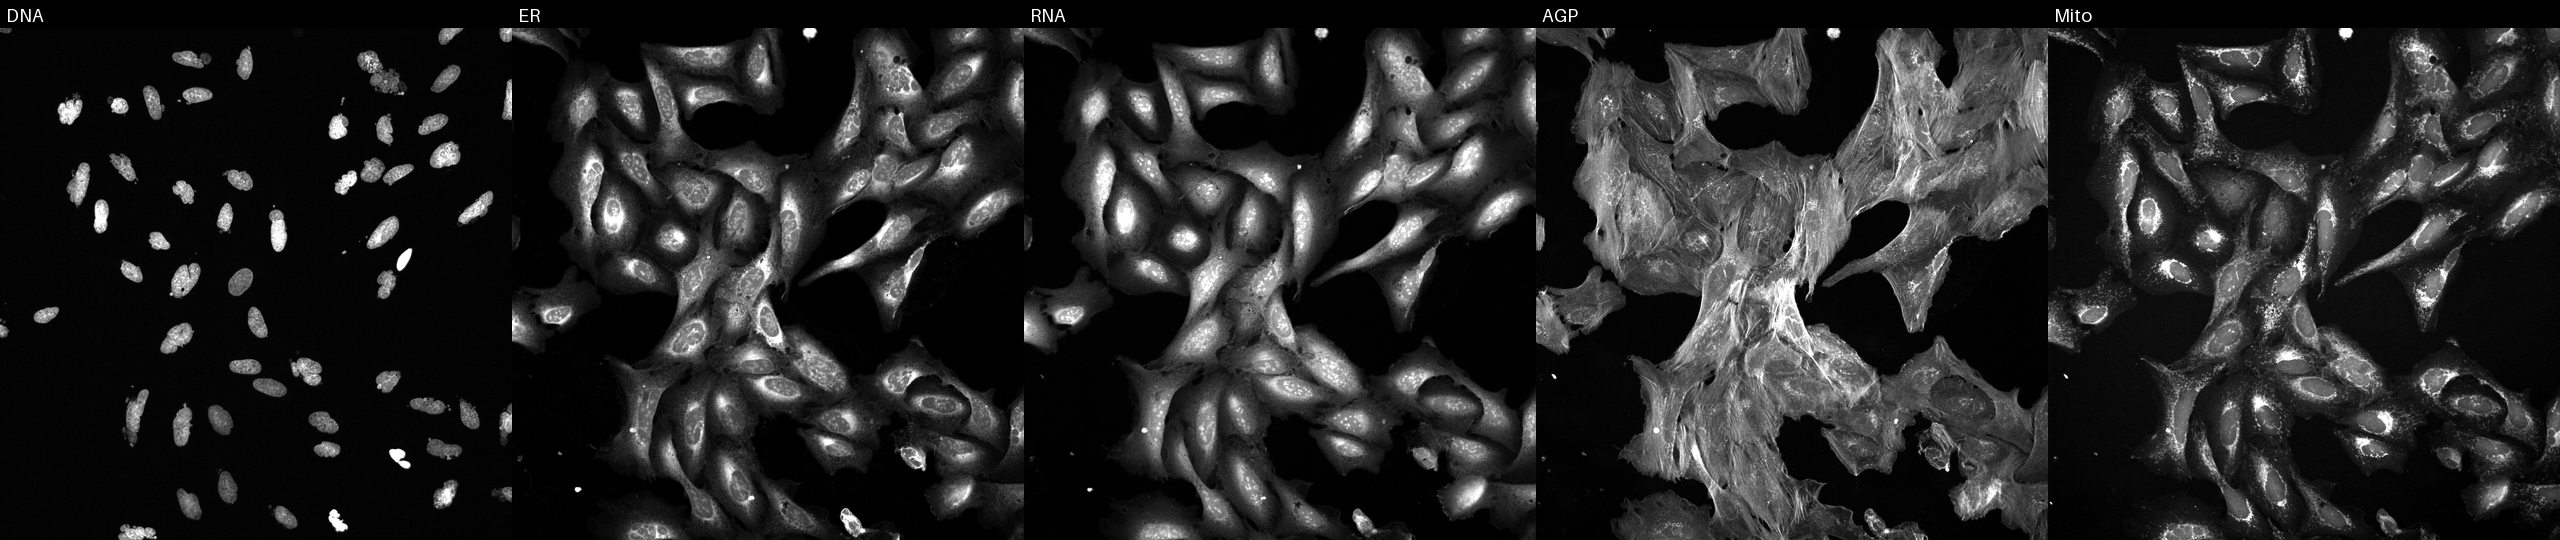
Channels (left→right): DNA (nuclei); ER (endoplasmic reticulum); RNA (nucleoli and cytoplasmic RNA); AGP (actin cytoskeleton, Golgi, and plasma membrane); Mito (mitochondria). U2OS osteosarcoma cells perturbed with a small-molecule compound [SMILES: COC(C(=O)n1cc2[nH][nH]c(=NC(O)c3ccc(N4CCN(C)CC4)cc3)c2c1)c1ccccc1]. Cell Painting assay, JUMP-CP dataset.